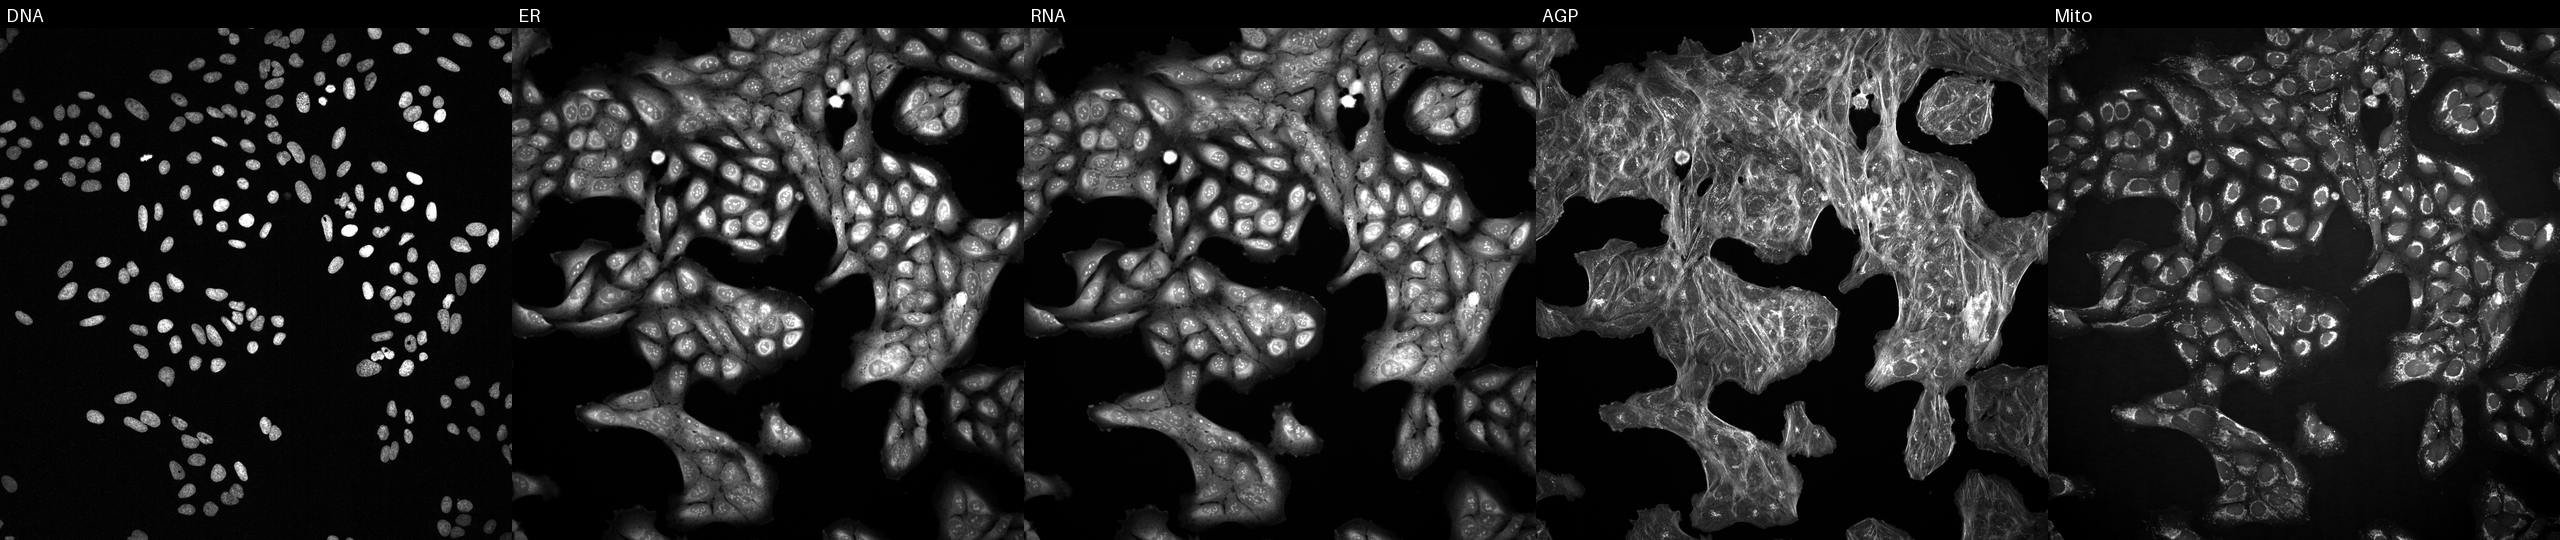
Five-channel Cell Painting image of U2OS cells perturbed with a small-molecule compound. Channels (left→right): Hoechst 33342, concanavalin A, SYTO 14, phalloidin and WGA, MitoTracker. Source 2, plate 1053601763, well F11.